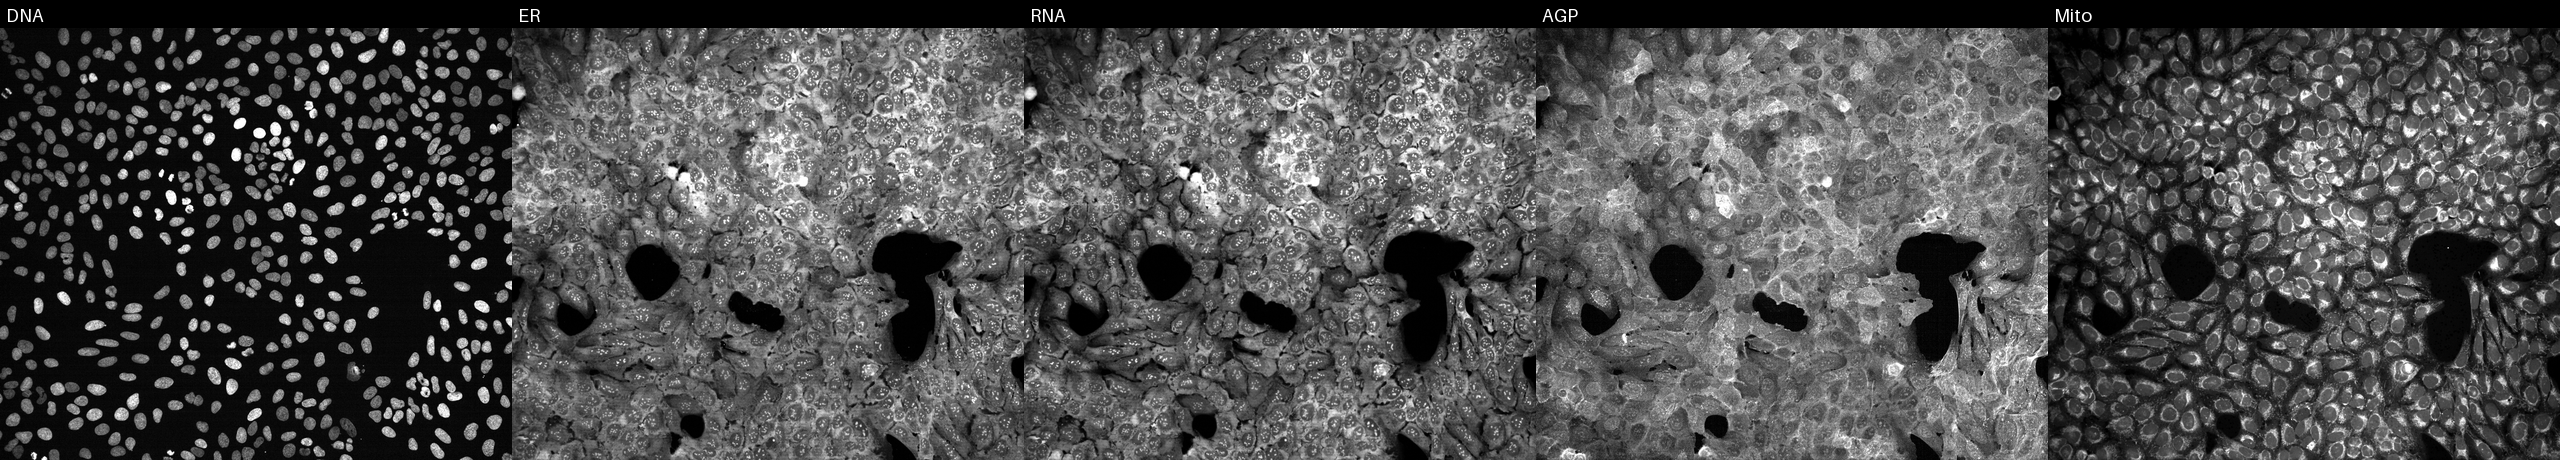
JUMP Cell Painting — CRISPR plate. U2OS cells exposed to the positive-control compound dexamethasone. From left to right: DNA, ER, RNA, AGP, and Mito.